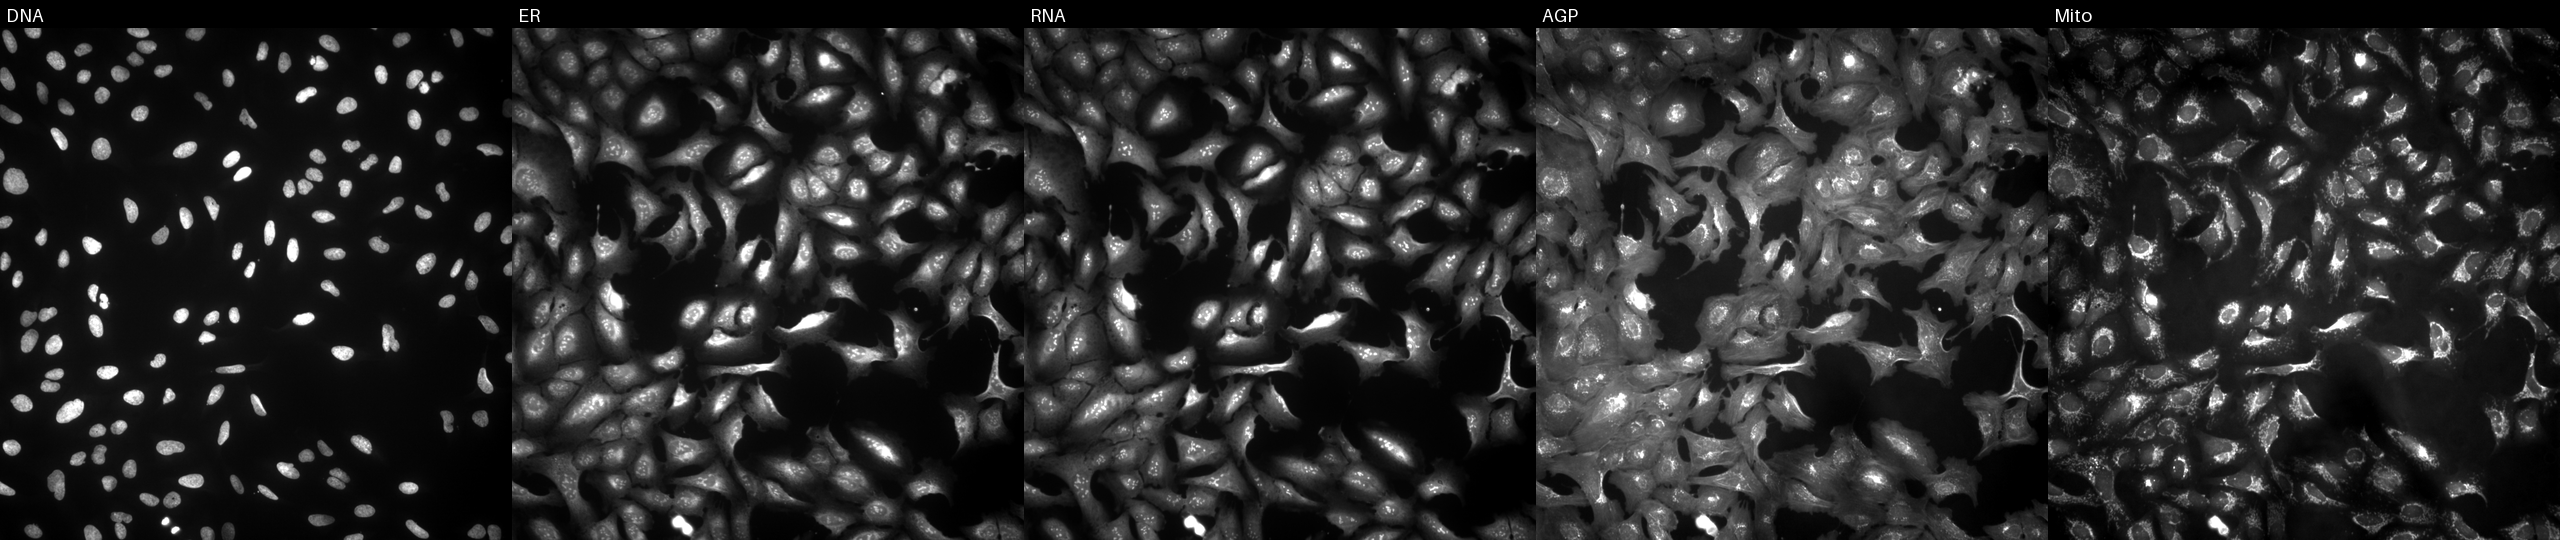
JUMP Cell Painting — ORF plate. U2OS cells with PGLYRP3 overexpressed (ORF). From left to right: DNA, ER, RNA, AGP, and Mito.